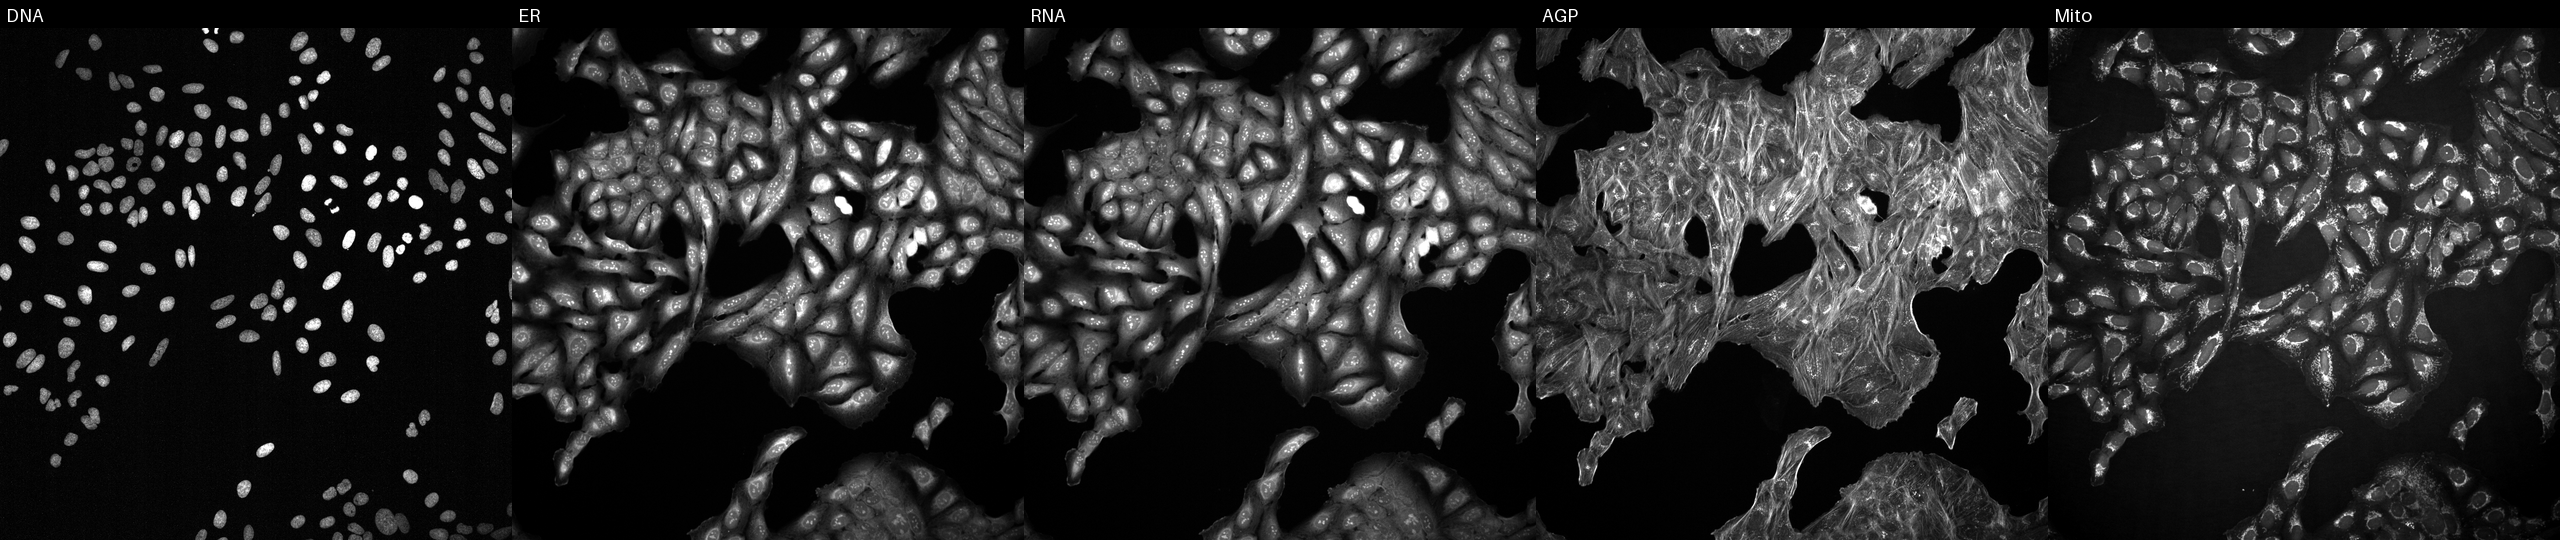
Channels (left→right): DNA (nuclei); ER (endoplasmic reticulum); RNA (nucleoli and cytoplasmic RNA); AGP (actin cytoskeleton, Golgi, and plasma membrane); Mito (mitochondria). U2OS osteosarcoma cells exposed to DMSO alone as a negative control. Cell Painting assay, JUMP-CP dataset. Source 2, plate 1053600674, well E22.